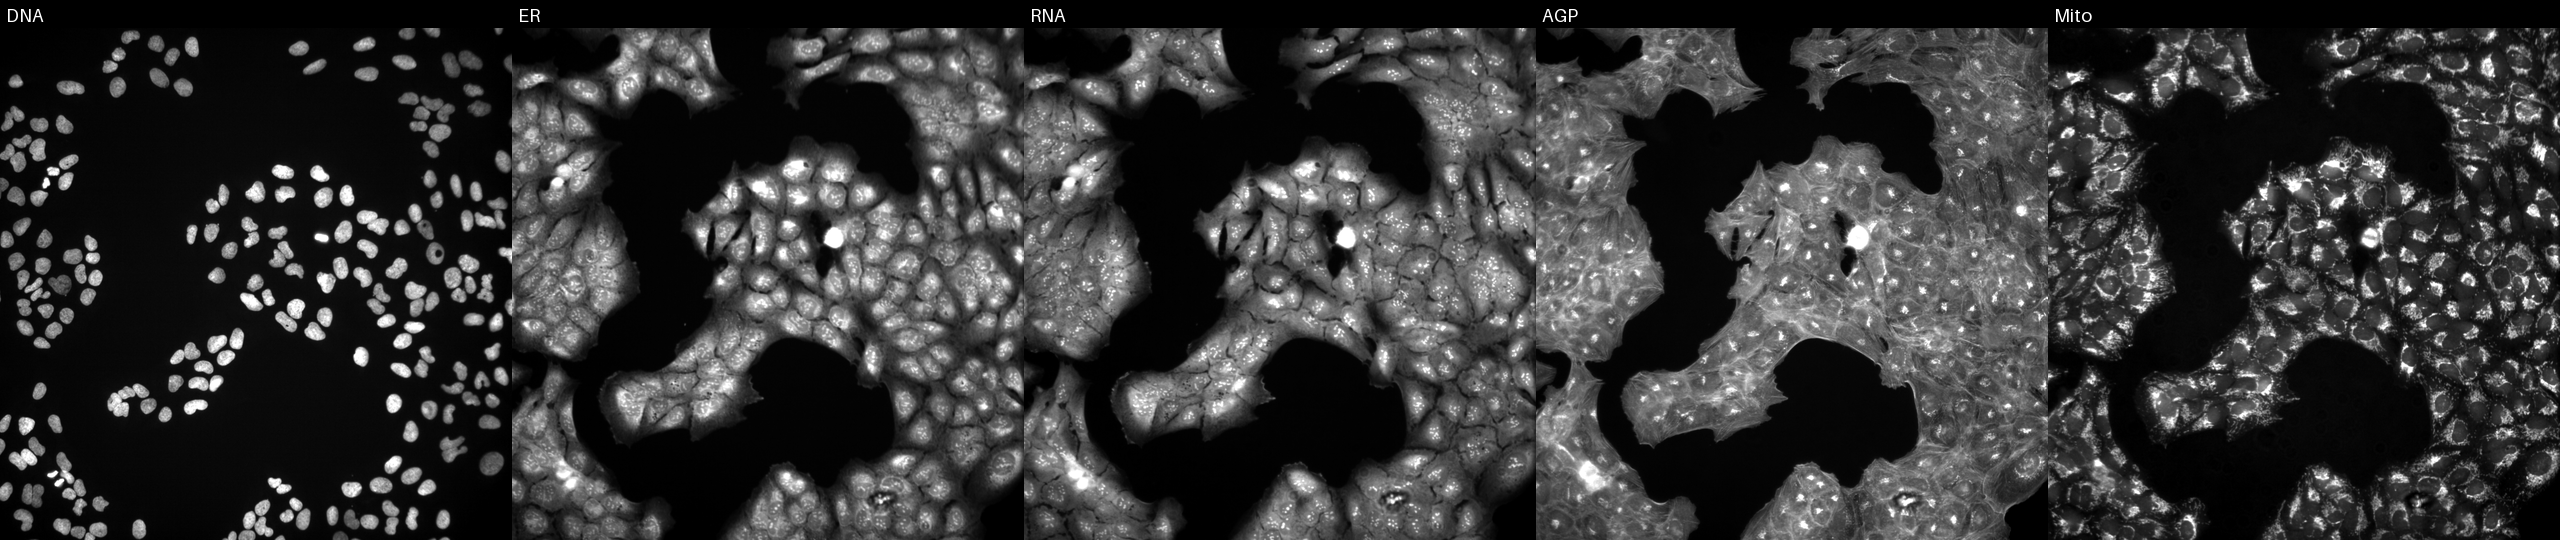
Channels (left→right): DNA (nuclei); ER (endoplasmic reticulum); RNA (nucleoli and cytoplasmic RNA); AGP (actin cytoskeleton, Golgi, and plasma membrane); Mito (mitochondria). U2OS osteosarcoma cells perturbed with a small-molecule compound (InChIKey OAVGBZOFDPFGPJ-UHFFFAOYSA-N) (JUMP id JCP2022_062592). Cell Painting assay, JUMP-CP dataset.